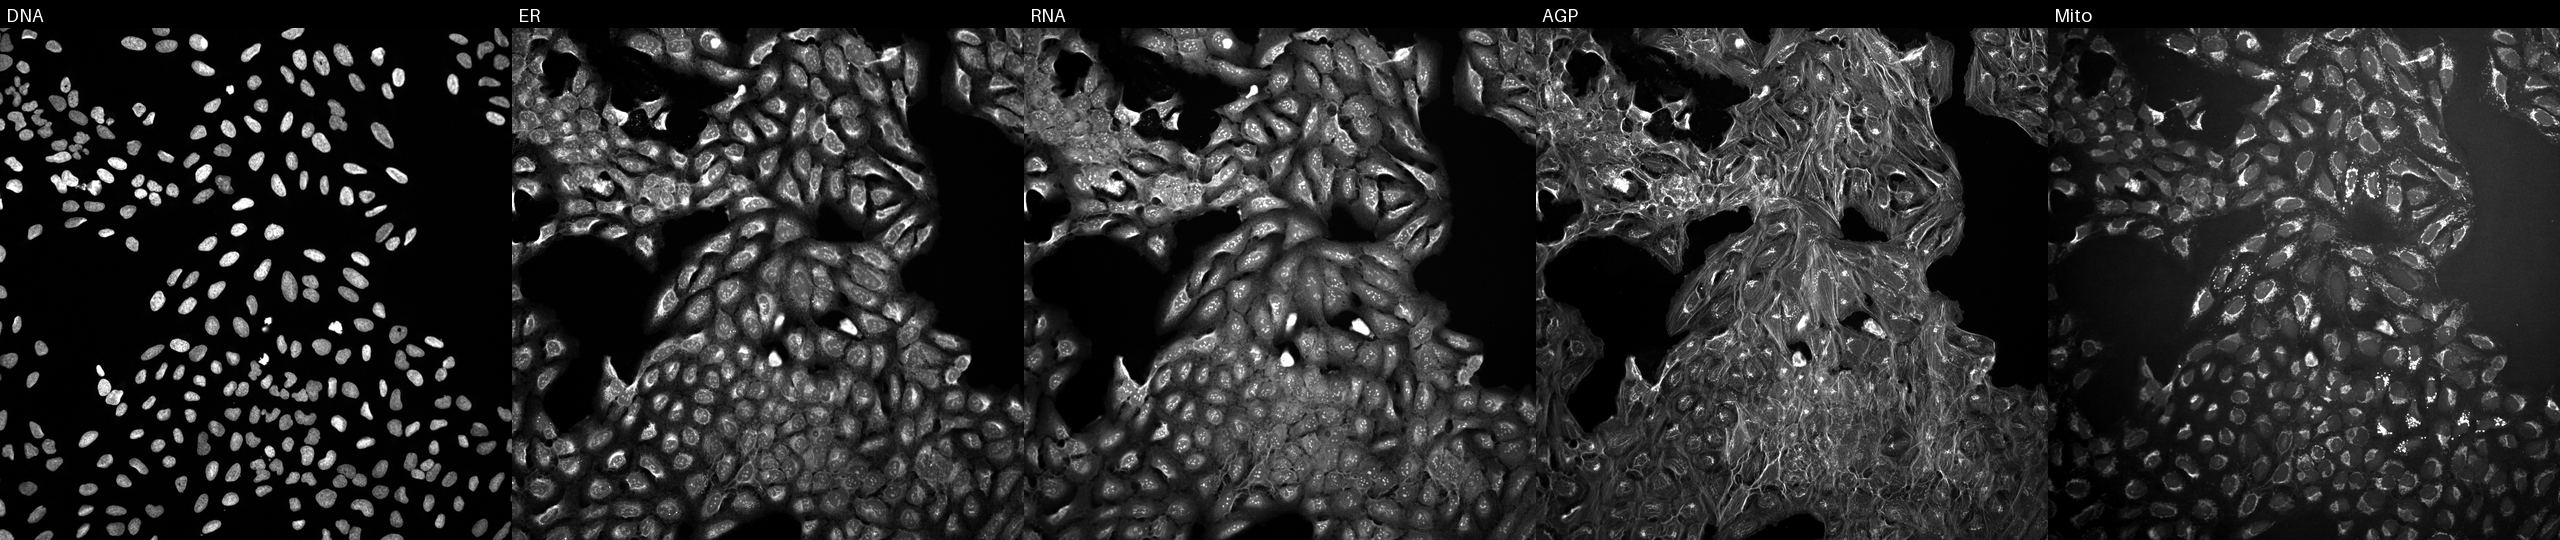
High-content fluorescence microscopy (Cell Painting). Cell line: U2OS. Perturbation: exposed to a small-molecule compound (InChIKey WSDQLTRJWNBTMT-UHFFFAOYSA-N) [SMILES: COCCC(C)(O)CNC(=O)Nc1ccccc1] (JUMP id JCP2022_100834). The five panels, left to right, show DNA, ER, RNA, AGP, and Mito. Source 10, plate Dest210531-152324, well J15.